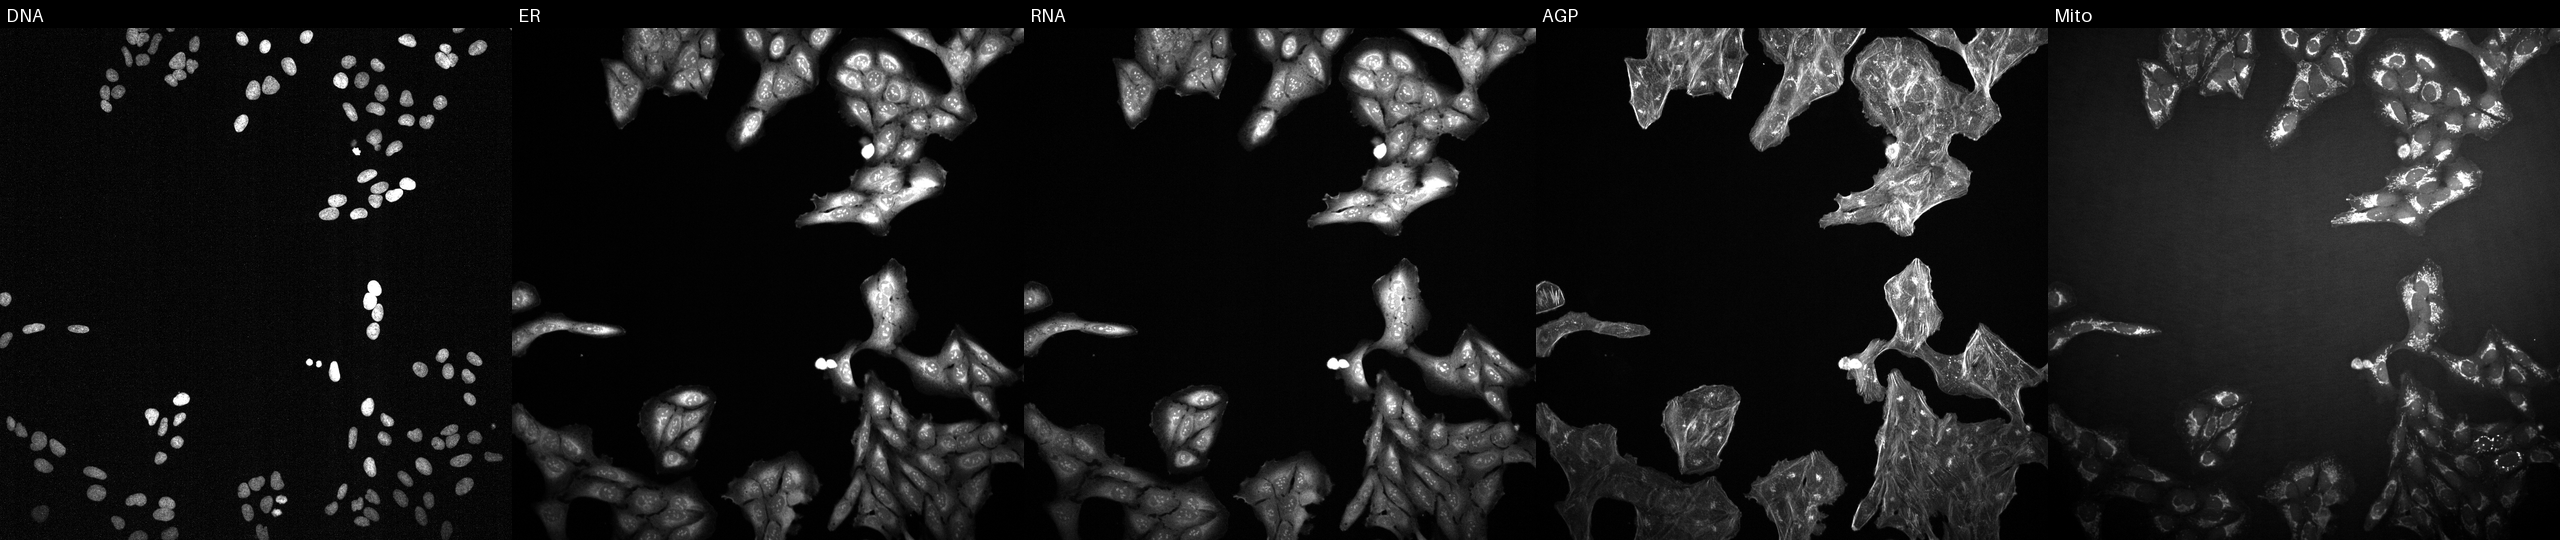
Five-channel Cell Painting image of U2OS cells perturbed with a small-molecule compound (InChIKey LPEPZBJOKDYZAD-UHFFFAOYSA-N) (JUMP id JCP2022_050861). The five panels, left to right, show DNA (nuclei); ER (endoplasmic reticulum); RNA (nucleoli and cytoplasmic RNA); AGP (actin cytoskeleton, Golgi, and plasma membrane); Mito (mitochondria). Source 2, plate 1053599503, well A08.